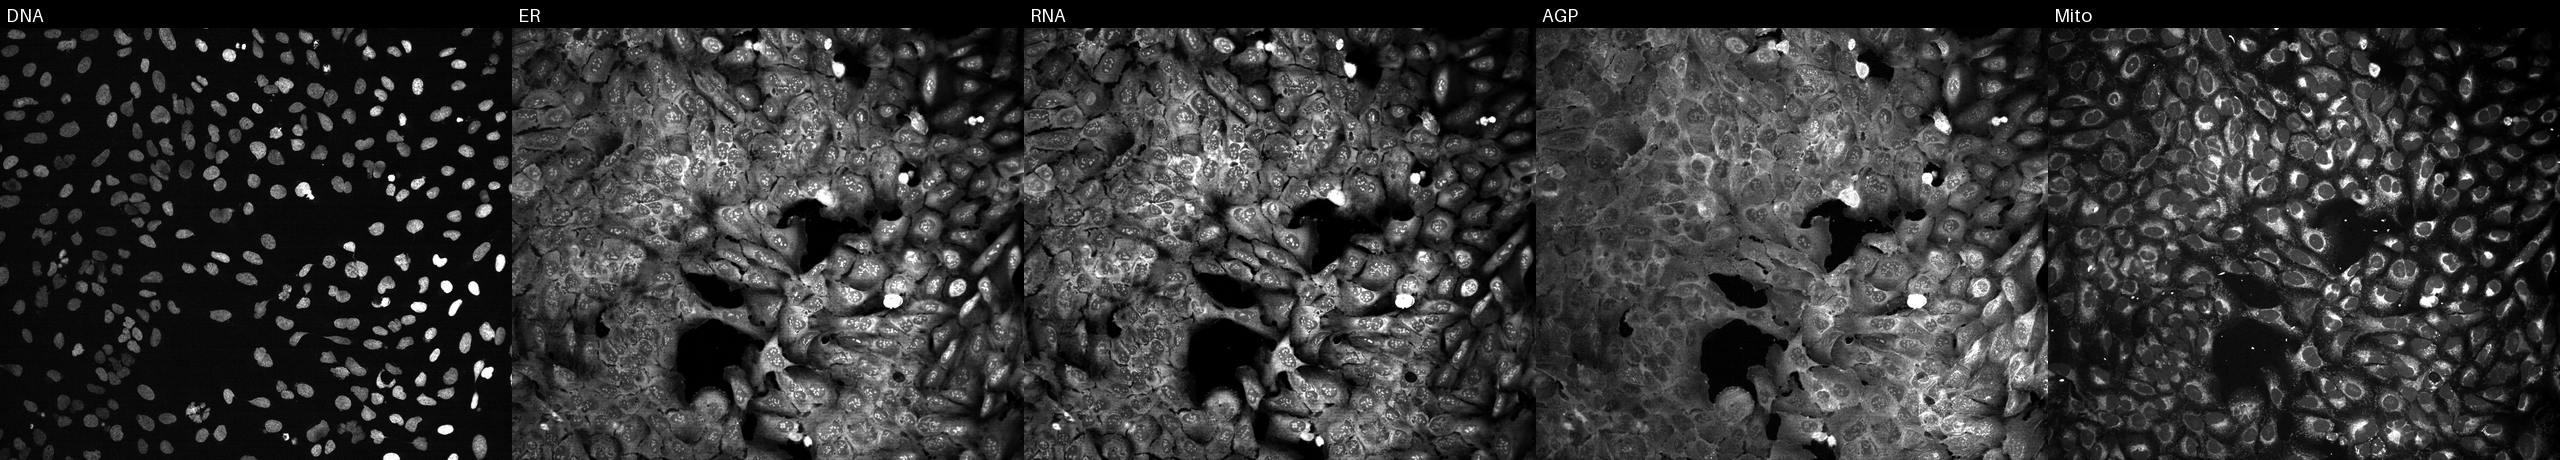
U2OS cells, Cell Painting assay, CRISPR-edited to disrupt TOP2A (JUMP id JCP2022_807196). Channels (left→right): Hoechst 33342, concanavalin A, SYTO 14, phalloidin and WGA, MitoTracker. Each panel is percentile-stretched 16-bit fluorescence.